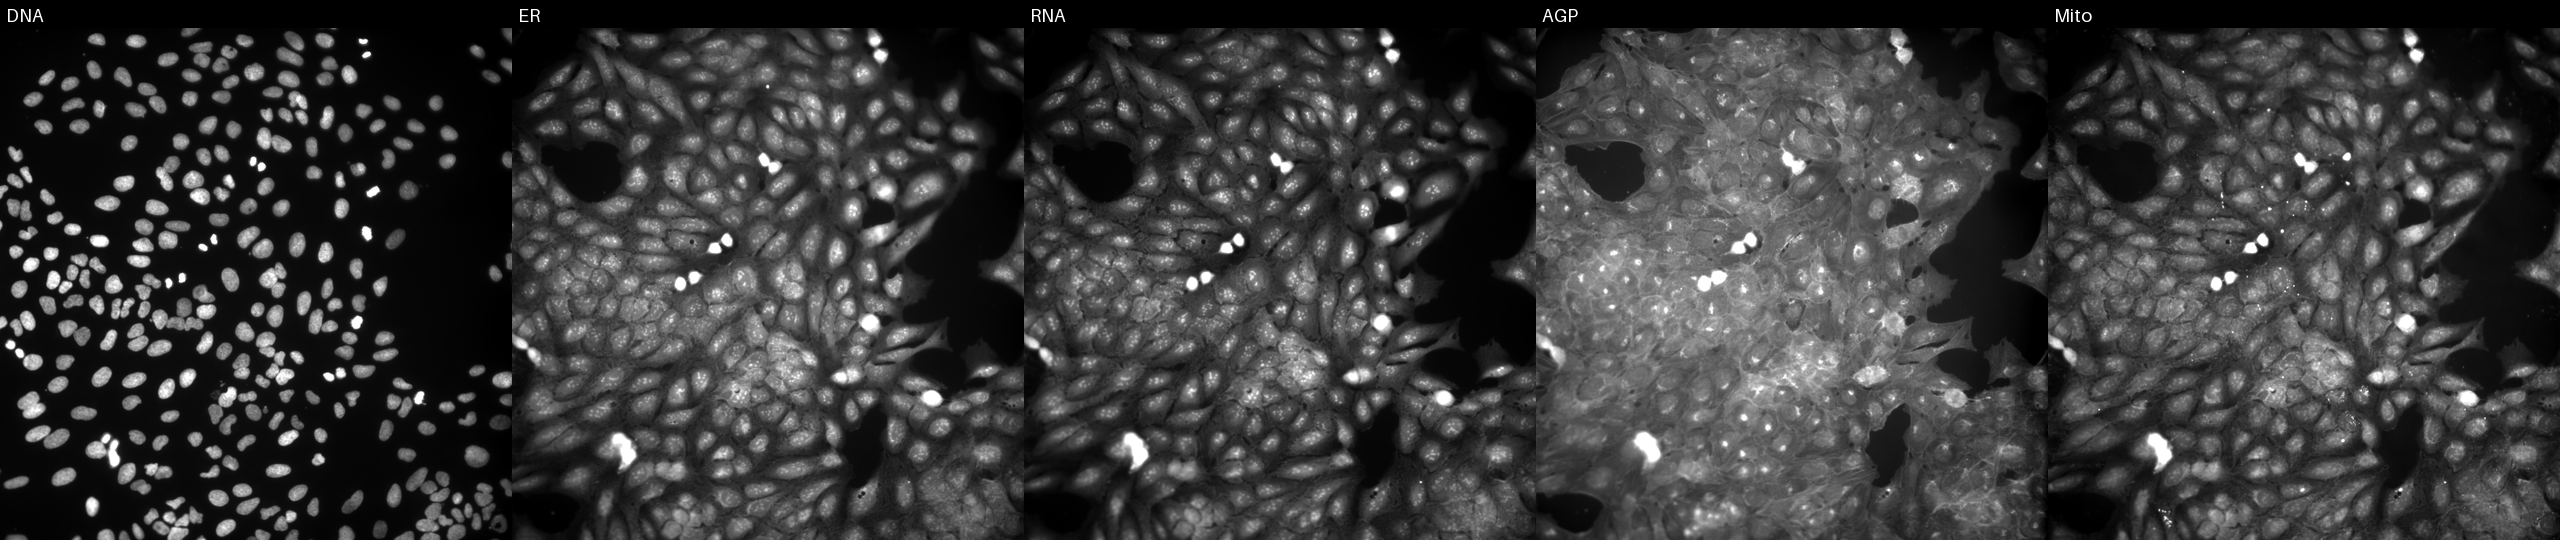
This image strip shows the five Cell Painting channels for a single field of U2OS cells perturbed with a small-molecule compound (InChIKey MVPMPPRYKSOSOJ-UHFFFAOYSA-N) (JUMP id JCP2022_056821). The five panels, left to right, show DNA, ER, RNA, AGP, and Mito.